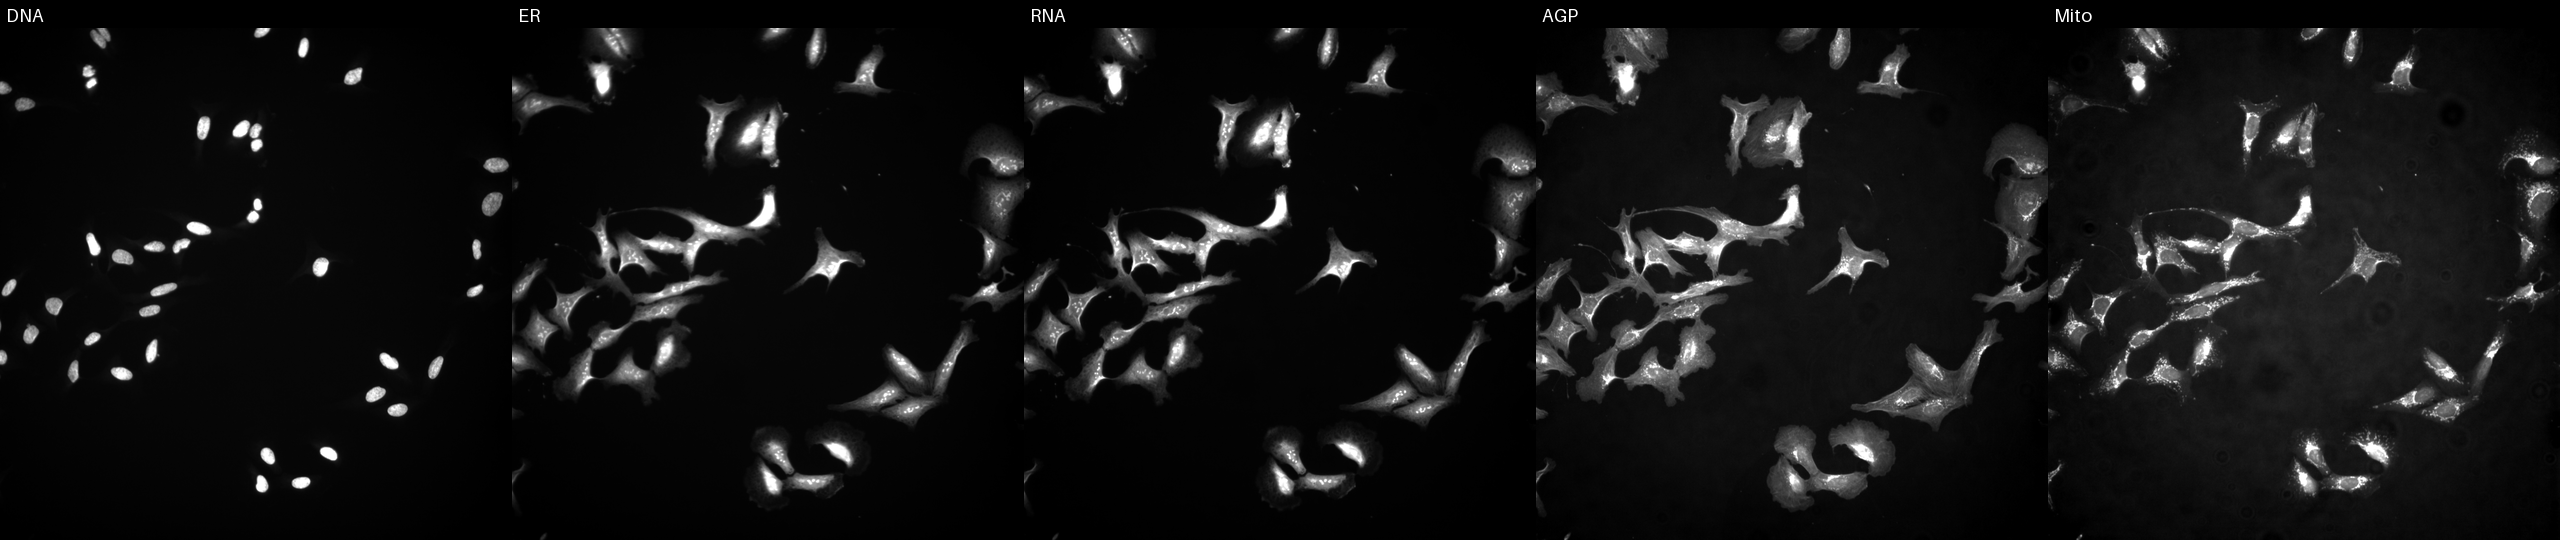
Five-channel Cell Painting image of U2OS cells untreated (empty-well control). From left to right: DNA (nuclei); ER (endoplasmic reticulum); RNA (nucleoli and cytoplasmic RNA); AGP (actin cytoskeleton, Golgi, and plasma membrane); Mito (mitochondria).